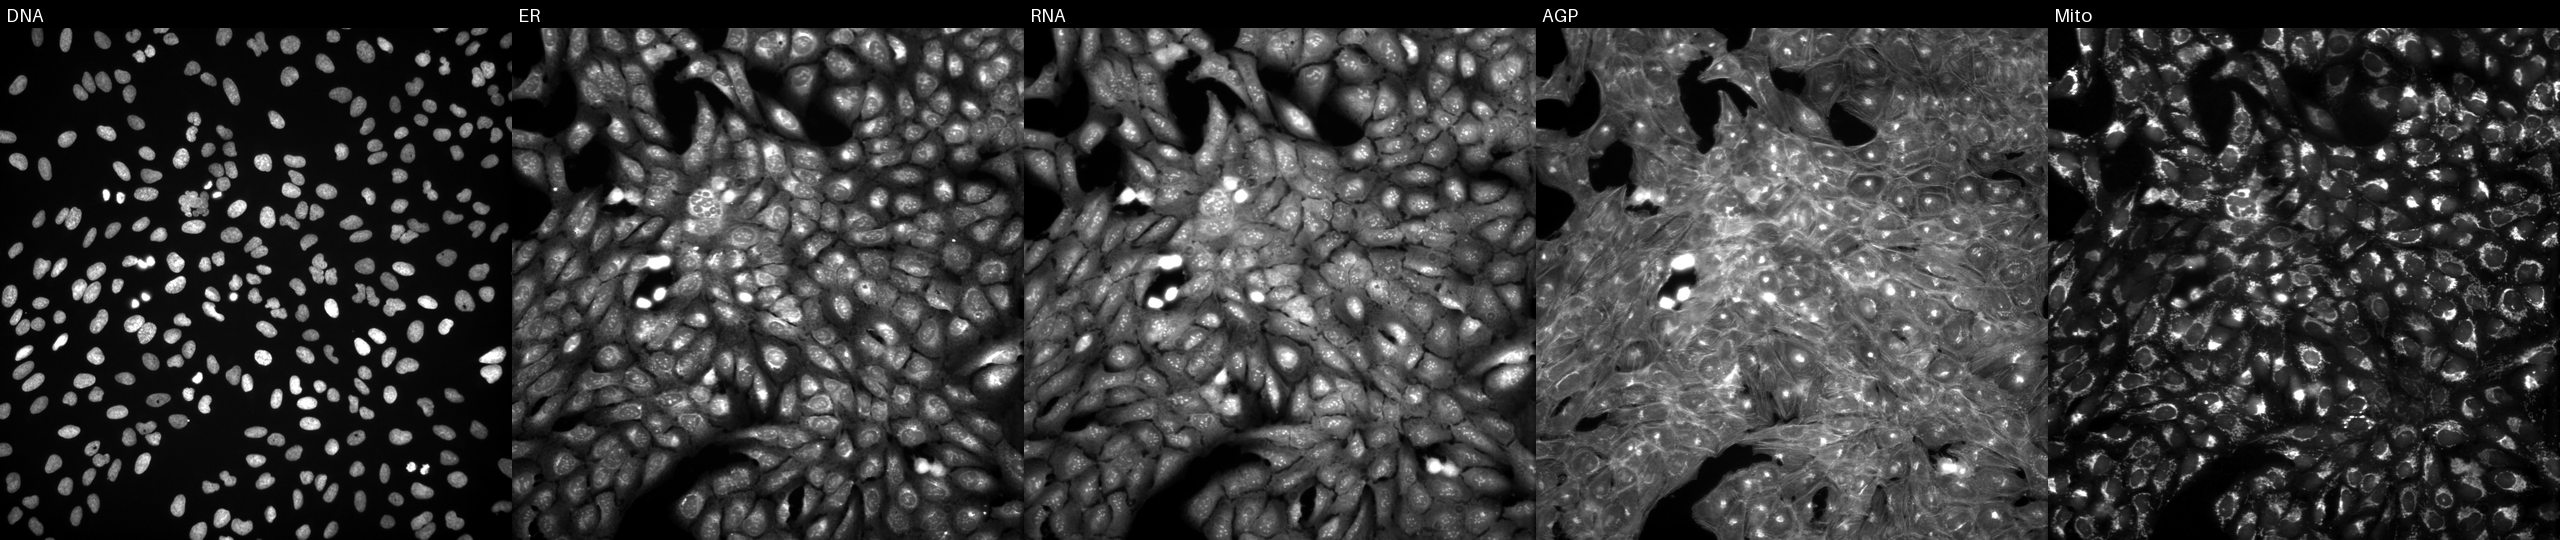
JUMP Cell Painting — TARGET2 plate. U2OS cells treated with DMSO vehicle only (negative control). The five panels, left to right, show DNA (nuclei); ER (endoplasmic reticulum); RNA (nucleoli and cytoplasmic RNA); AGP (actin cytoskeleton, Golgi, and plasma membrane); Mito (mitochondria).